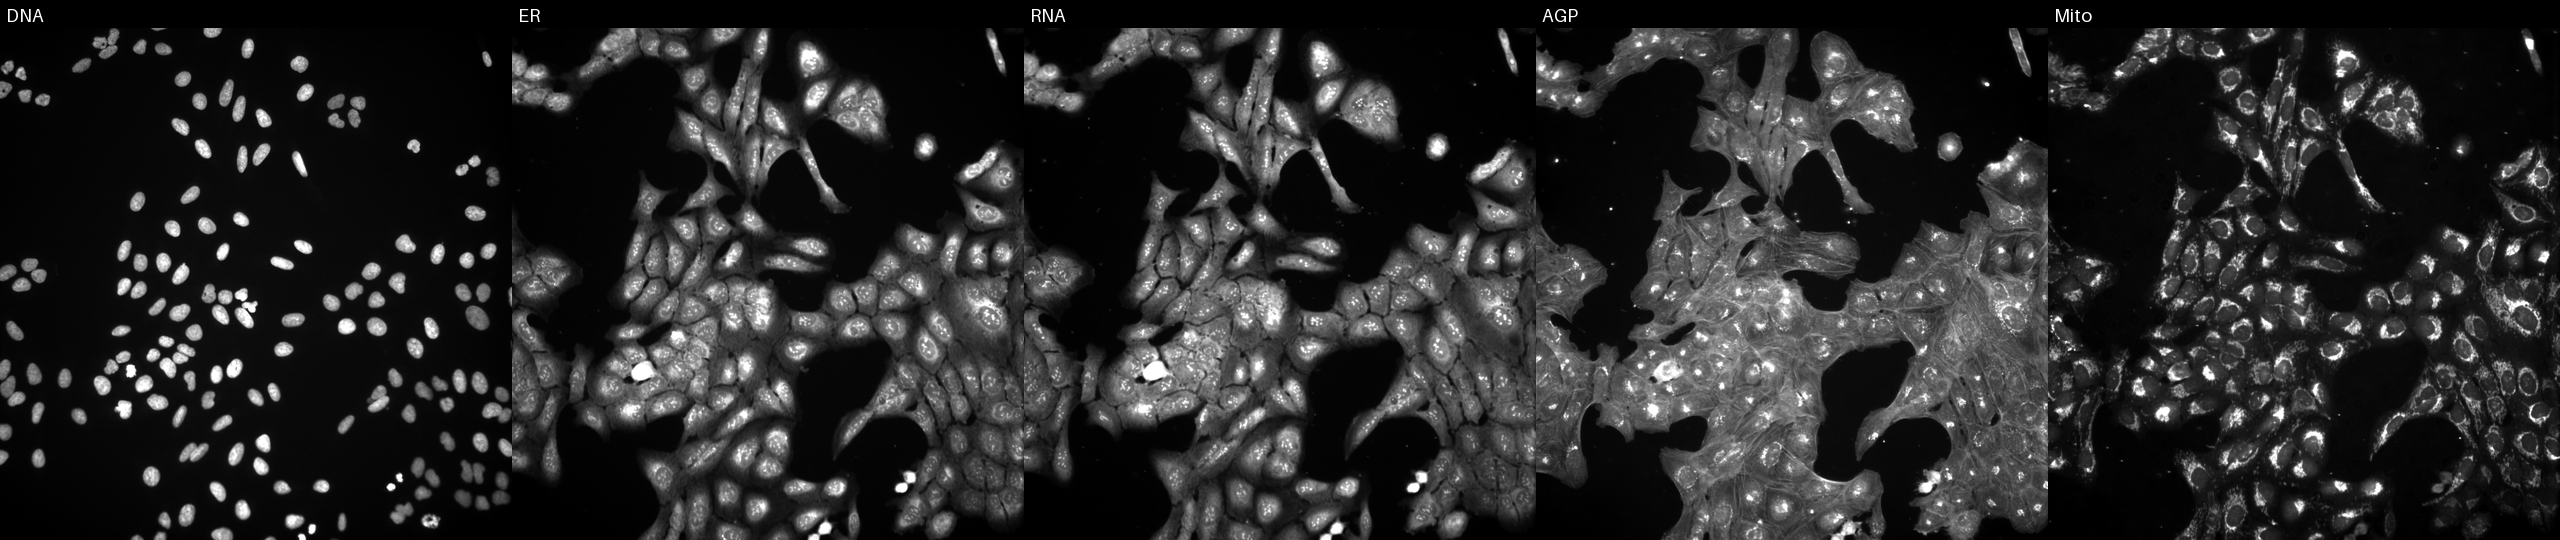
This image strip shows the five Cell Painting channels for a single field of U2OS cells treated with DMSO vehicle only (negative control). Channels (left→right): DNA, ER, RNA, AGP, and Mito. Source 3, plate JCPQC052, well F14.